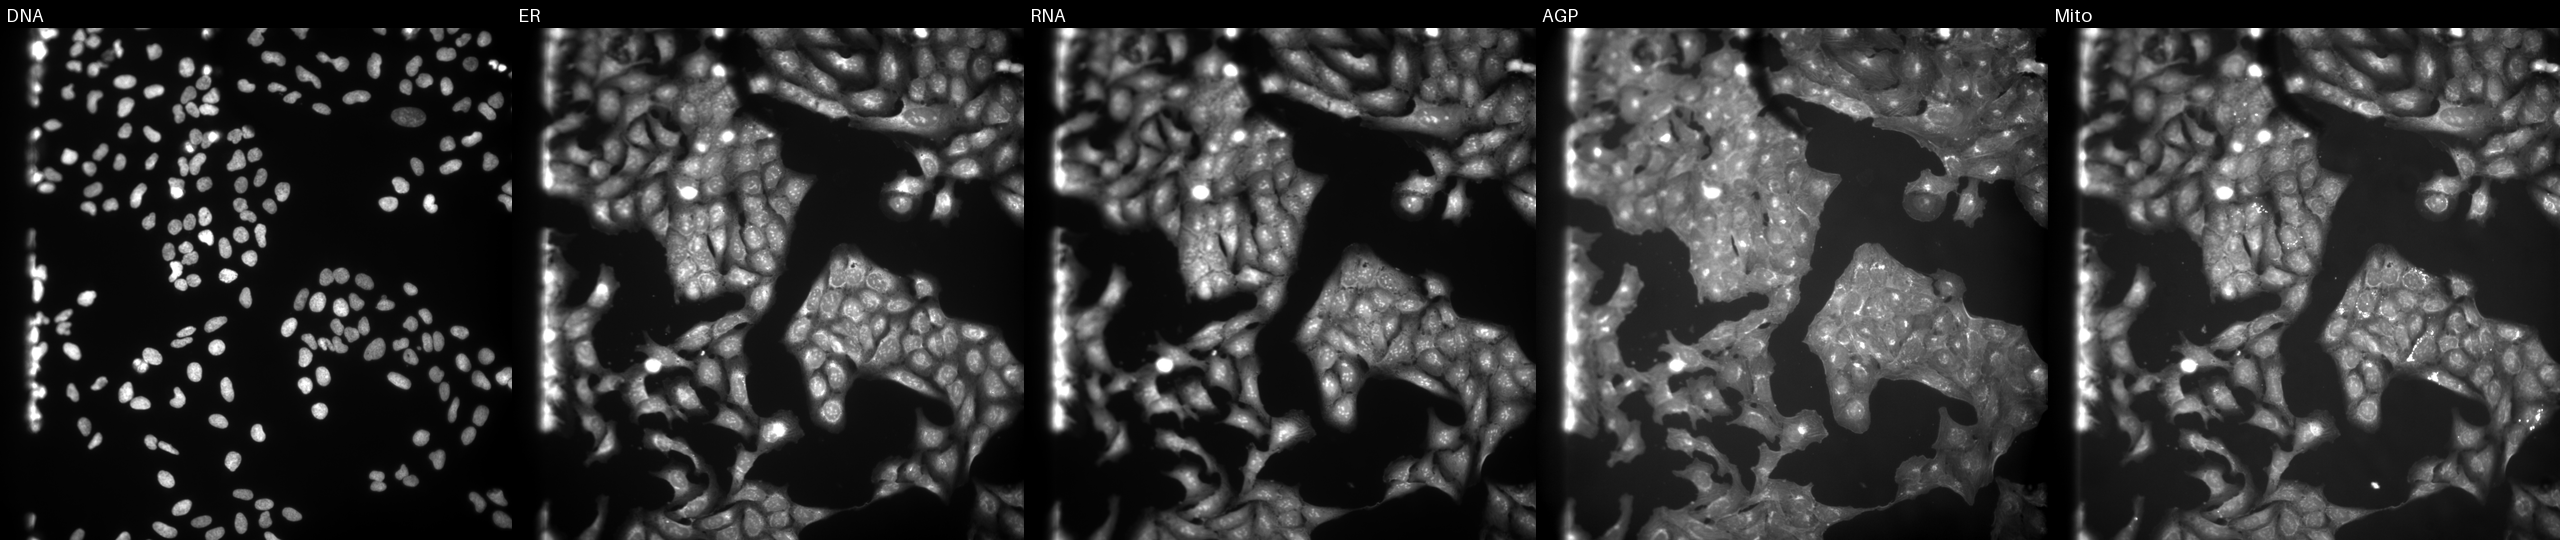
From left to right: Hoechst 33342, concanavalin A, SYTO 14, phalloidin and WGA, MitoTracker. U2OS osteosarcoma cells exposed to the positive-control compound NVS-PAK1-1. Cell Painting assay, JUMP-CP dataset.